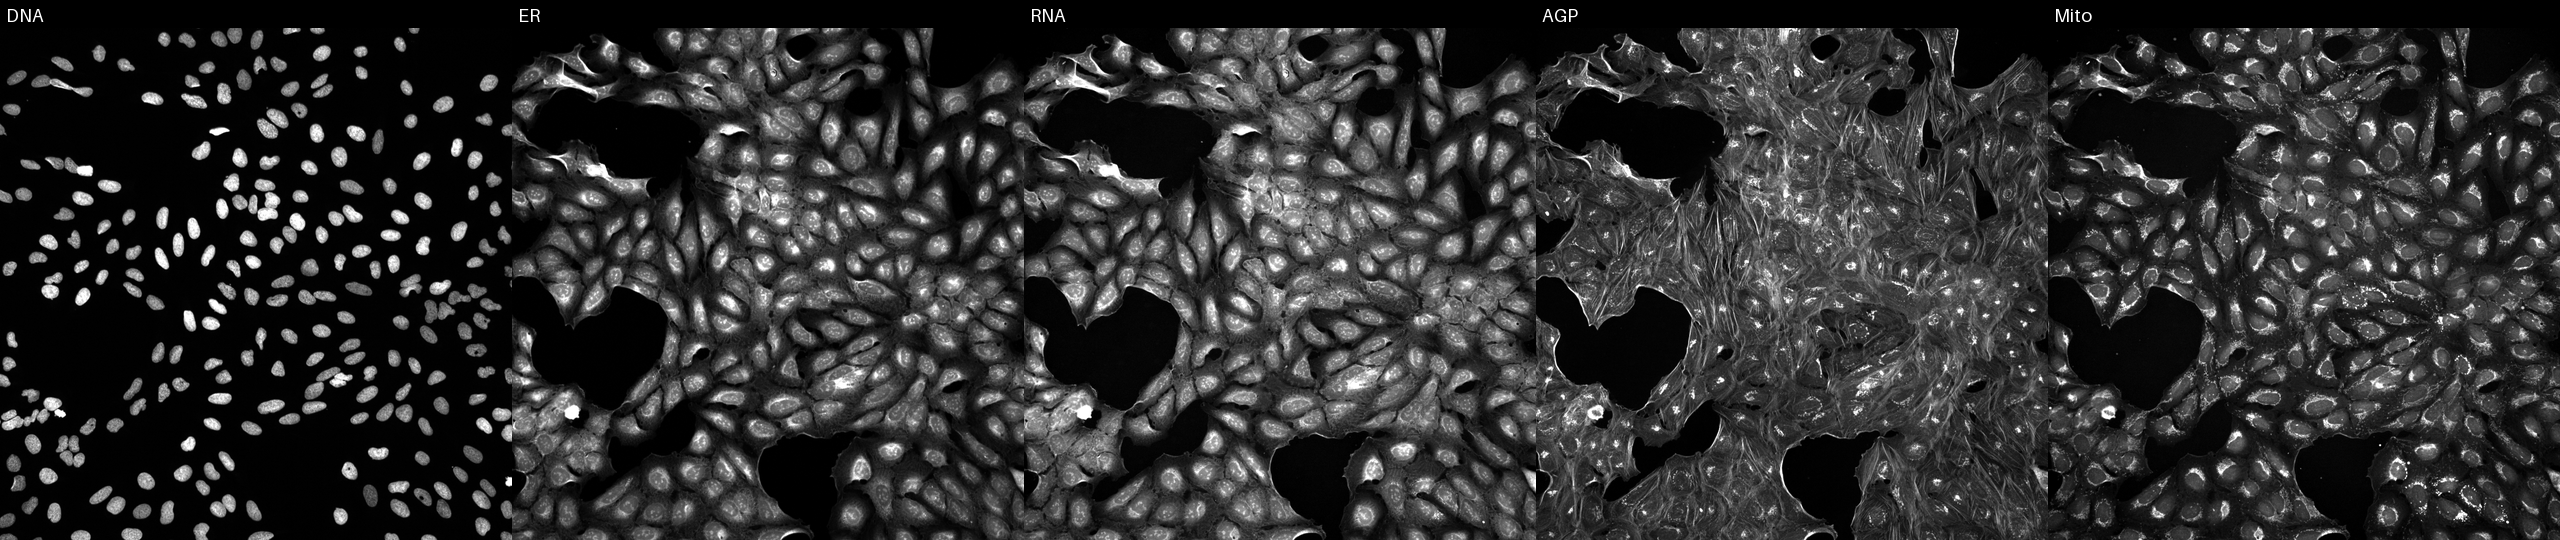
This image strip shows the five Cell Painting channels for a single field of U2OS cells perturbed with a small-molecule compound (InChIKey DXZRBHUCOHBAHP-UHFFFAOYSA-N). Channels (left→right): Hoechst 33342, concanavalin A, SYTO 14, phalloidin and WGA, MitoTracker. Source 5, plate ACPJUM032, well C13.